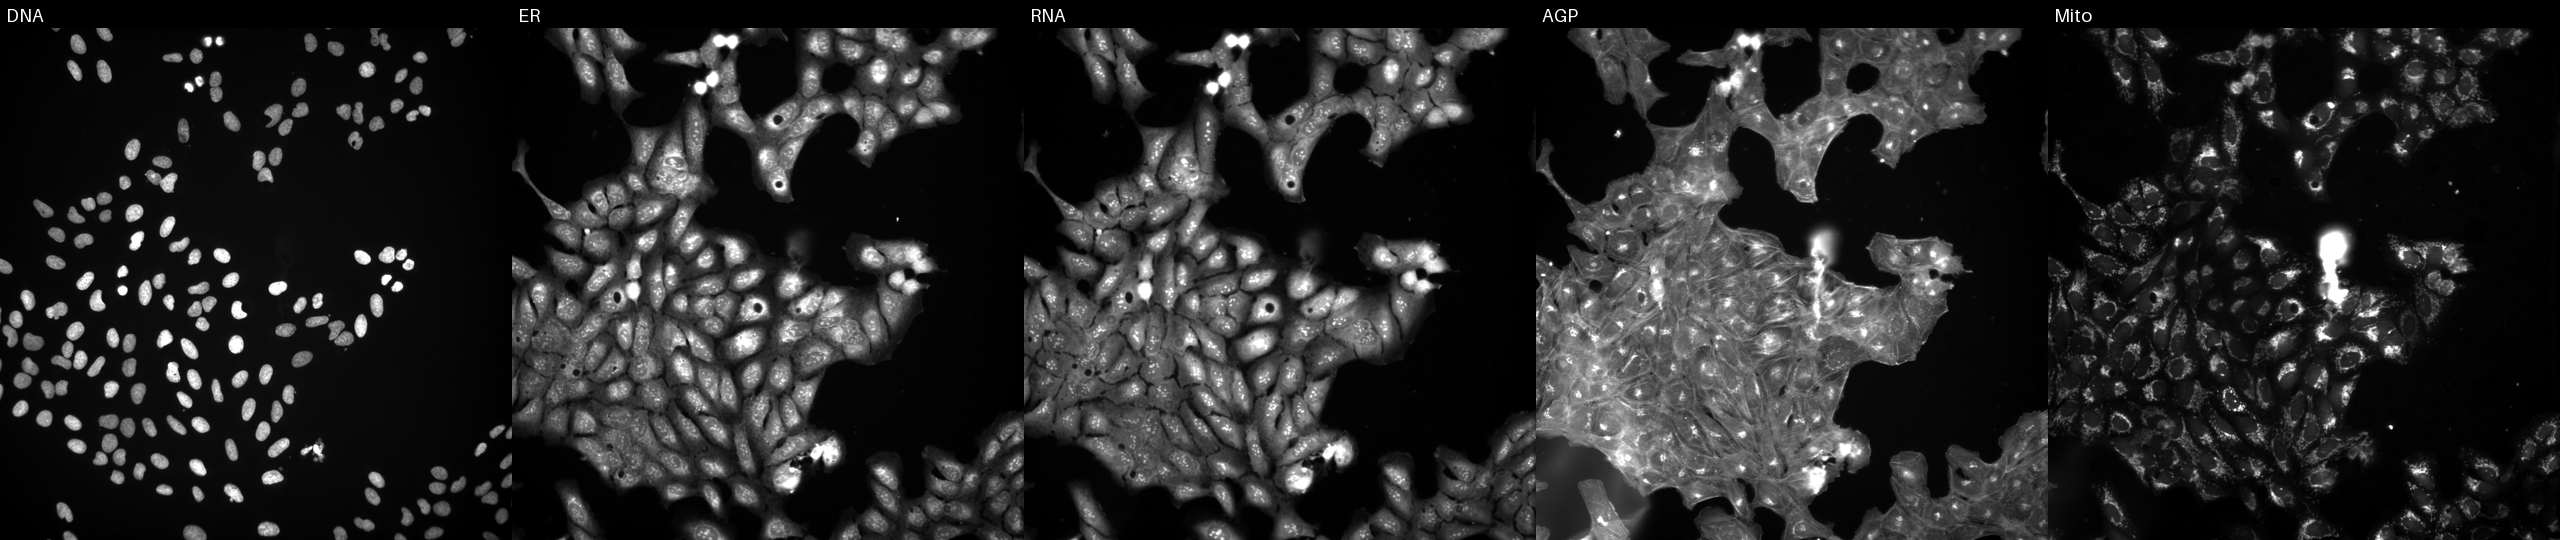
This image strip shows the five Cell Painting channels for a single field of U2OS cells perturbed with a small-molecule compound (InChIKey XRKYMMUGXMWDAO-UHFFFAOYSA-N). Channels (left→right): DNA (nuclei); ER (endoplasmic reticulum); RNA (nucleoli and cytoplasmic RNA); AGP (actin cytoskeleton, Golgi, and plasma membrane); Mito (mitochondria).